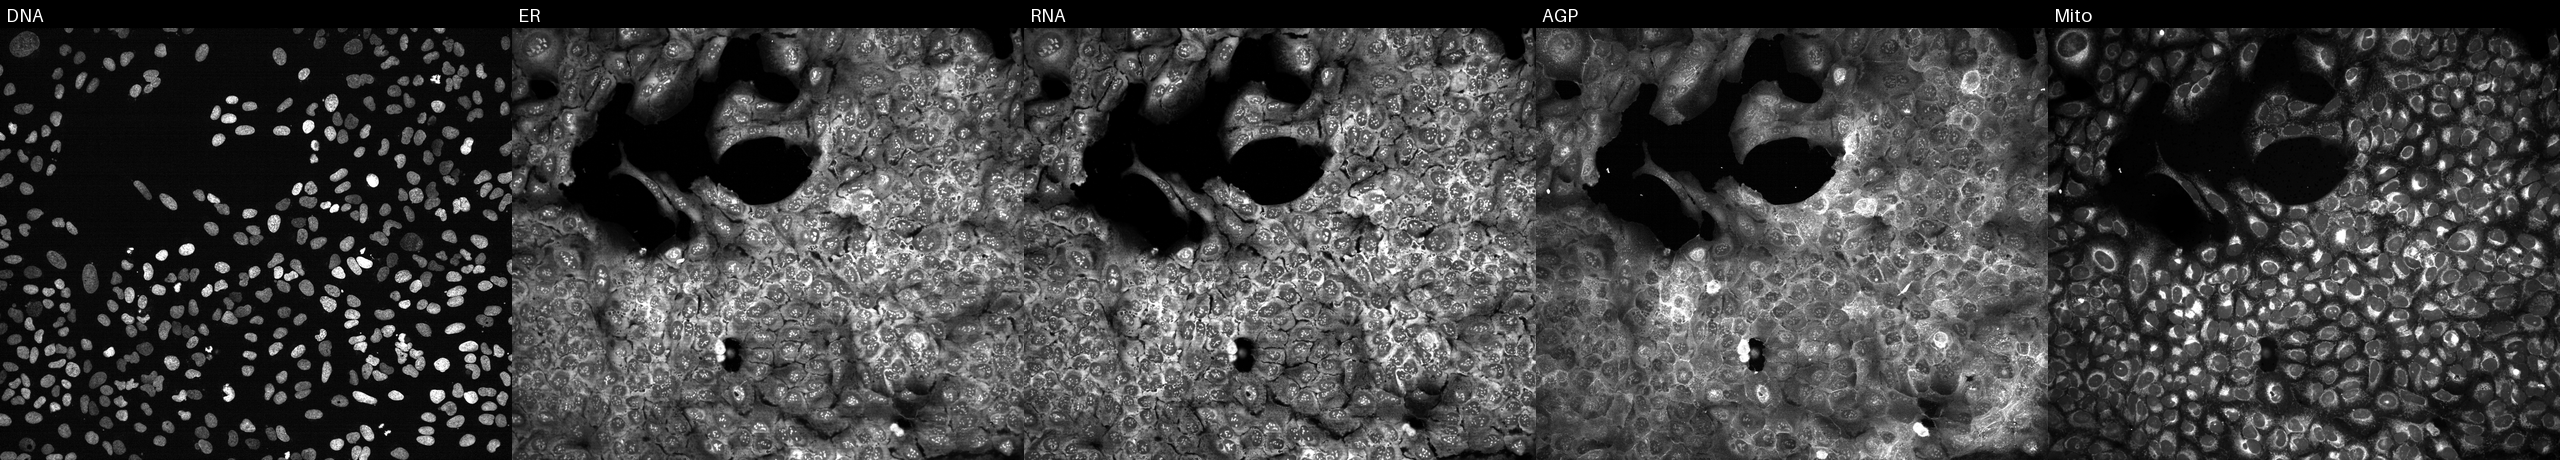
Five-channel Cell Painting image of U2OS cells CRISPR-edited to disrupt SLC1A7 (JUMP id JCP2022_806412). From left to right: DNA, ER, RNA, AGP, and Mito.